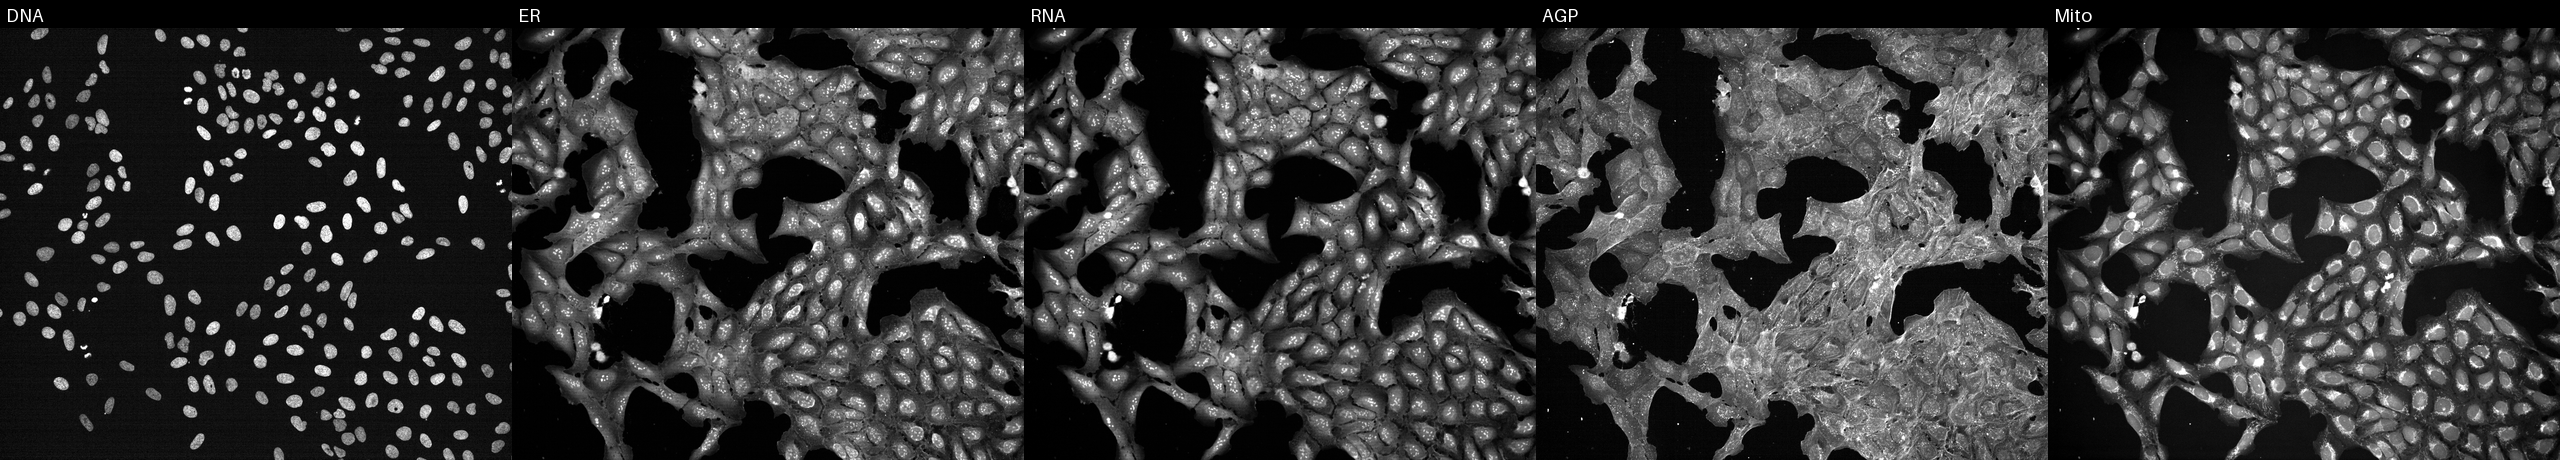
High-content fluorescence microscopy (Cell Painting). Cell line: U2OS. Perturbation: treated with DMSO vehicle only (negative control) (JUMP id JCP2022_033924). Channels (left→right): DNA, ER, RNA, AGP, and Mito.